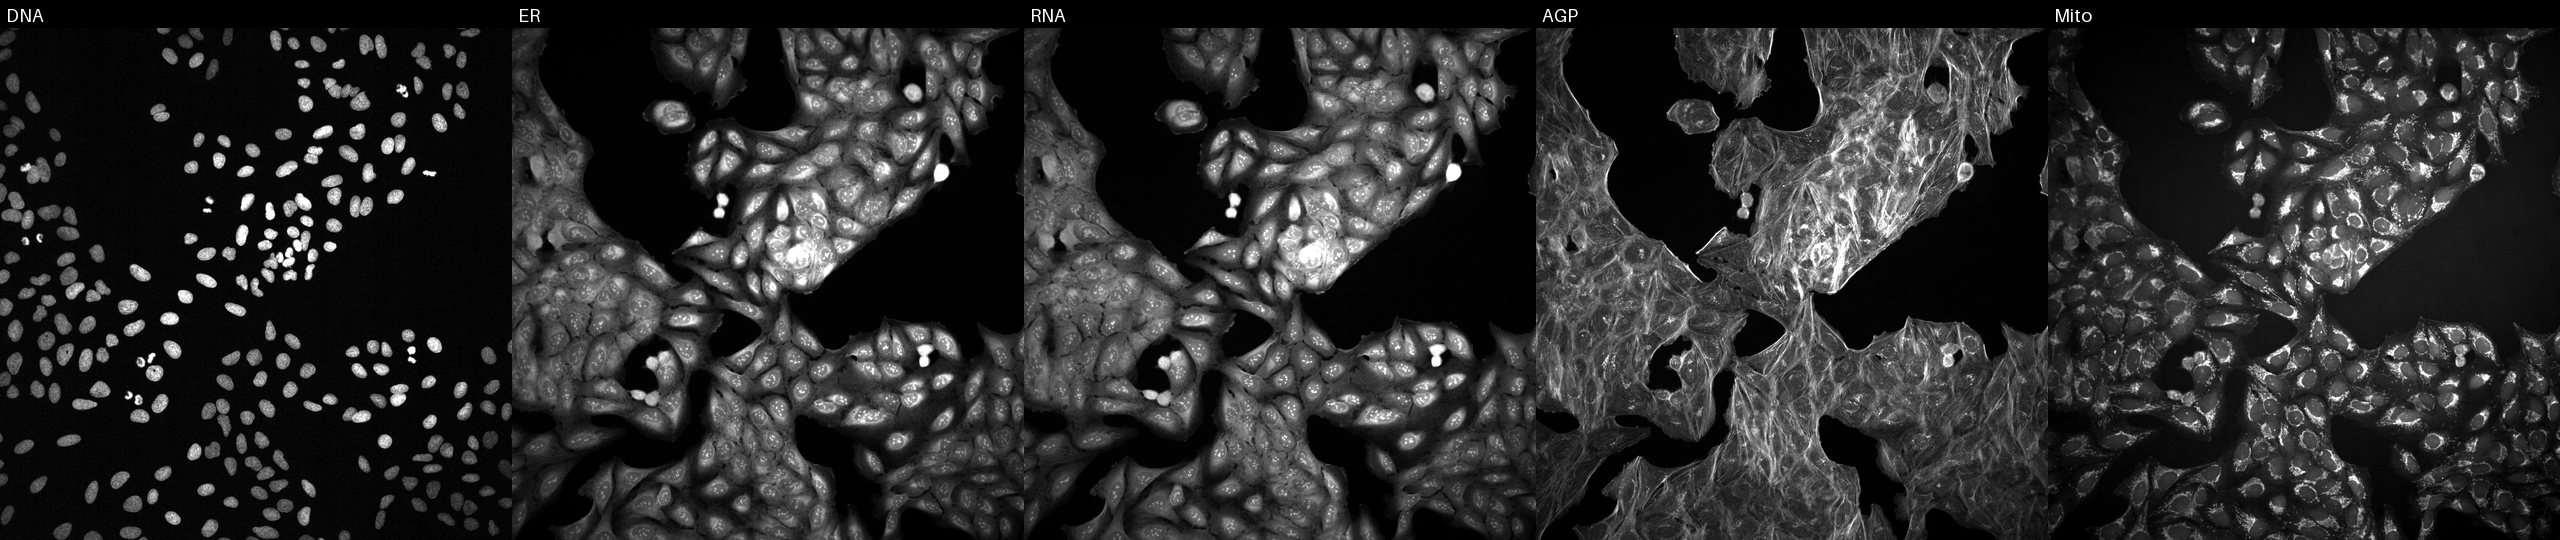
Panels show, left to right, DNA (nuclei); ER (endoplasmic reticulum); RNA (nucleoli and cytoplasmic RNA); AGP (actin cytoskeleton, Golgi, and plasma membrane); Mito (mitochondria). U2OS osteosarcoma cells exposed to DMSO alone as a negative control (JUMP id JCP2022_033924). Cell Painting assay, JUMP-CP dataset.